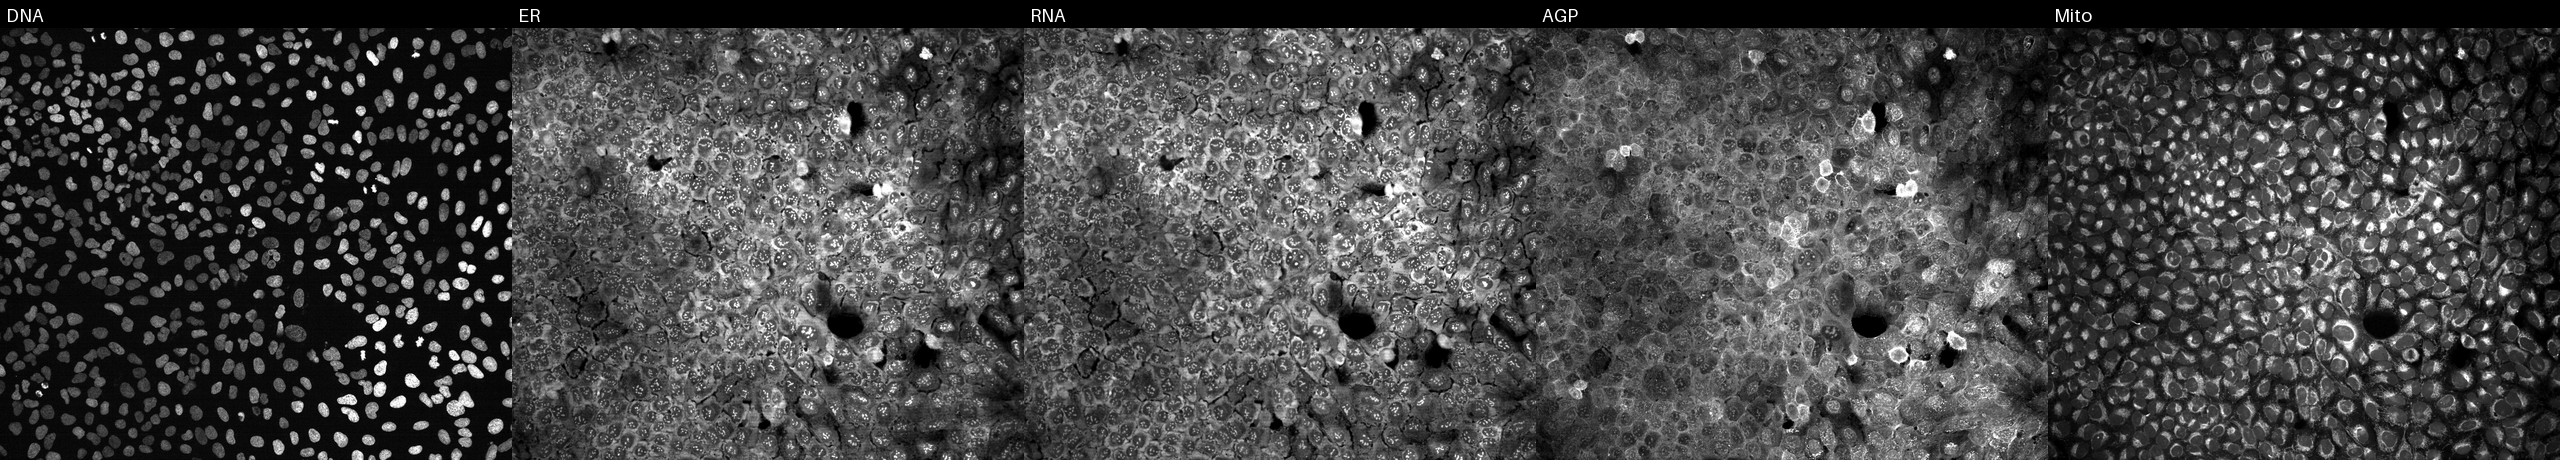
High-content fluorescence microscopy (Cell Painting). Cell line: U2OS. Perturbation: with a non-targeting CRISPR guide (negative control) (JUMP id JCP2022_800002). Channels (left→right): DNA, ER, RNA, AGP, and Mito. Source 13, plate CP-CC9-R4-04, well J02.